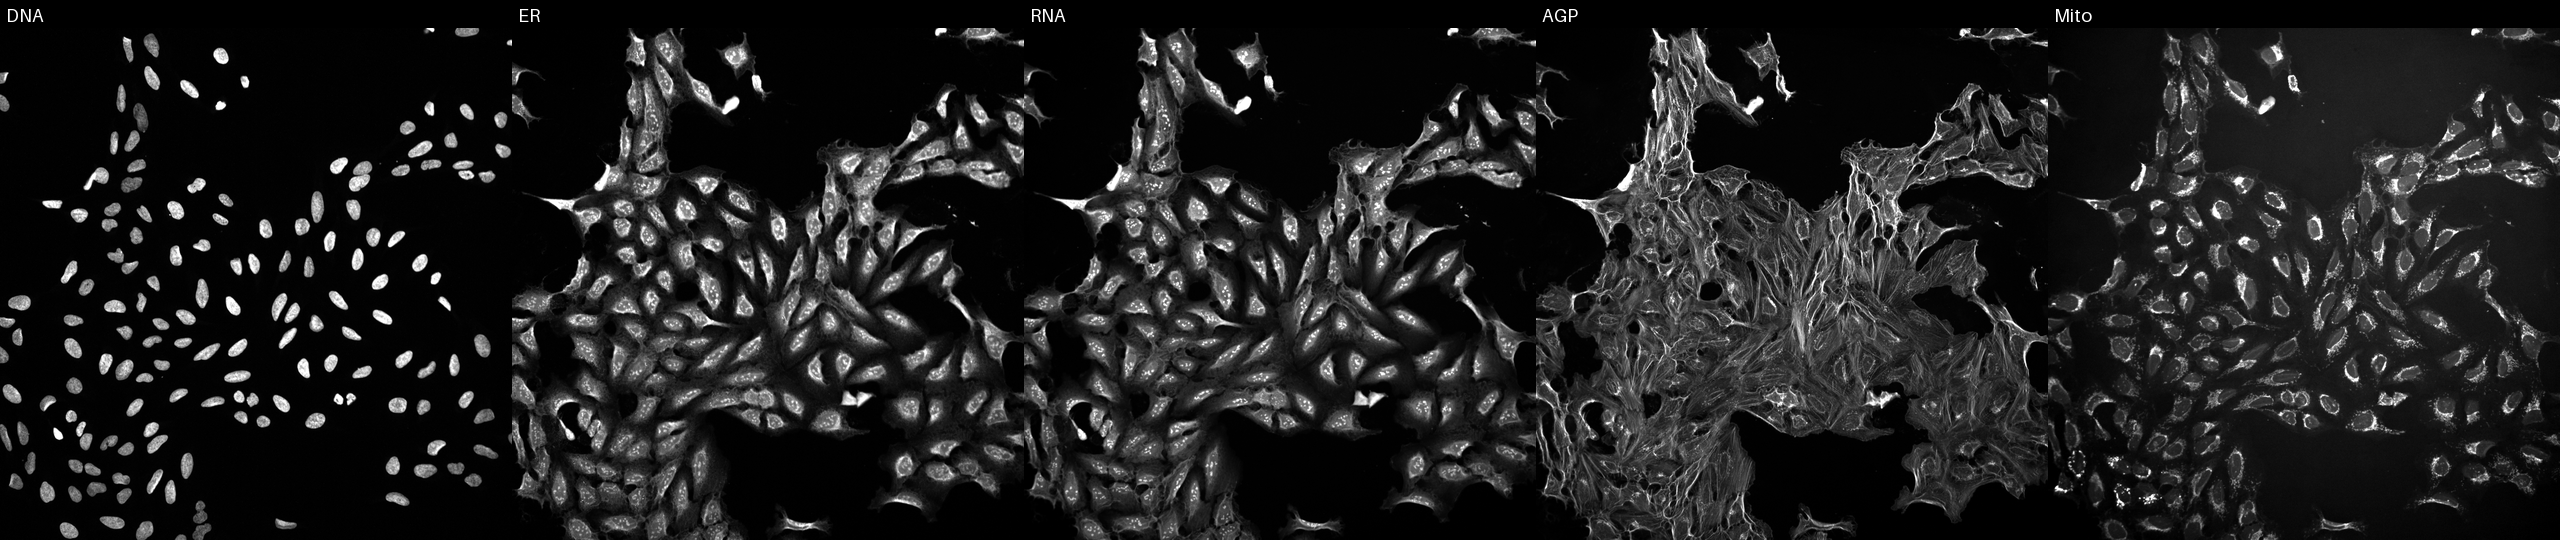
Channels (left→right): Hoechst 33342, concanavalin A, SYTO 14, phalloidin and WGA, MitoTracker. U2OS osteosarcoma cells exposed to DMSO alone as a negative control. Cell Painting assay, JUMP-CP dataset. Source 10, plate Dest210726-160150, well L10.